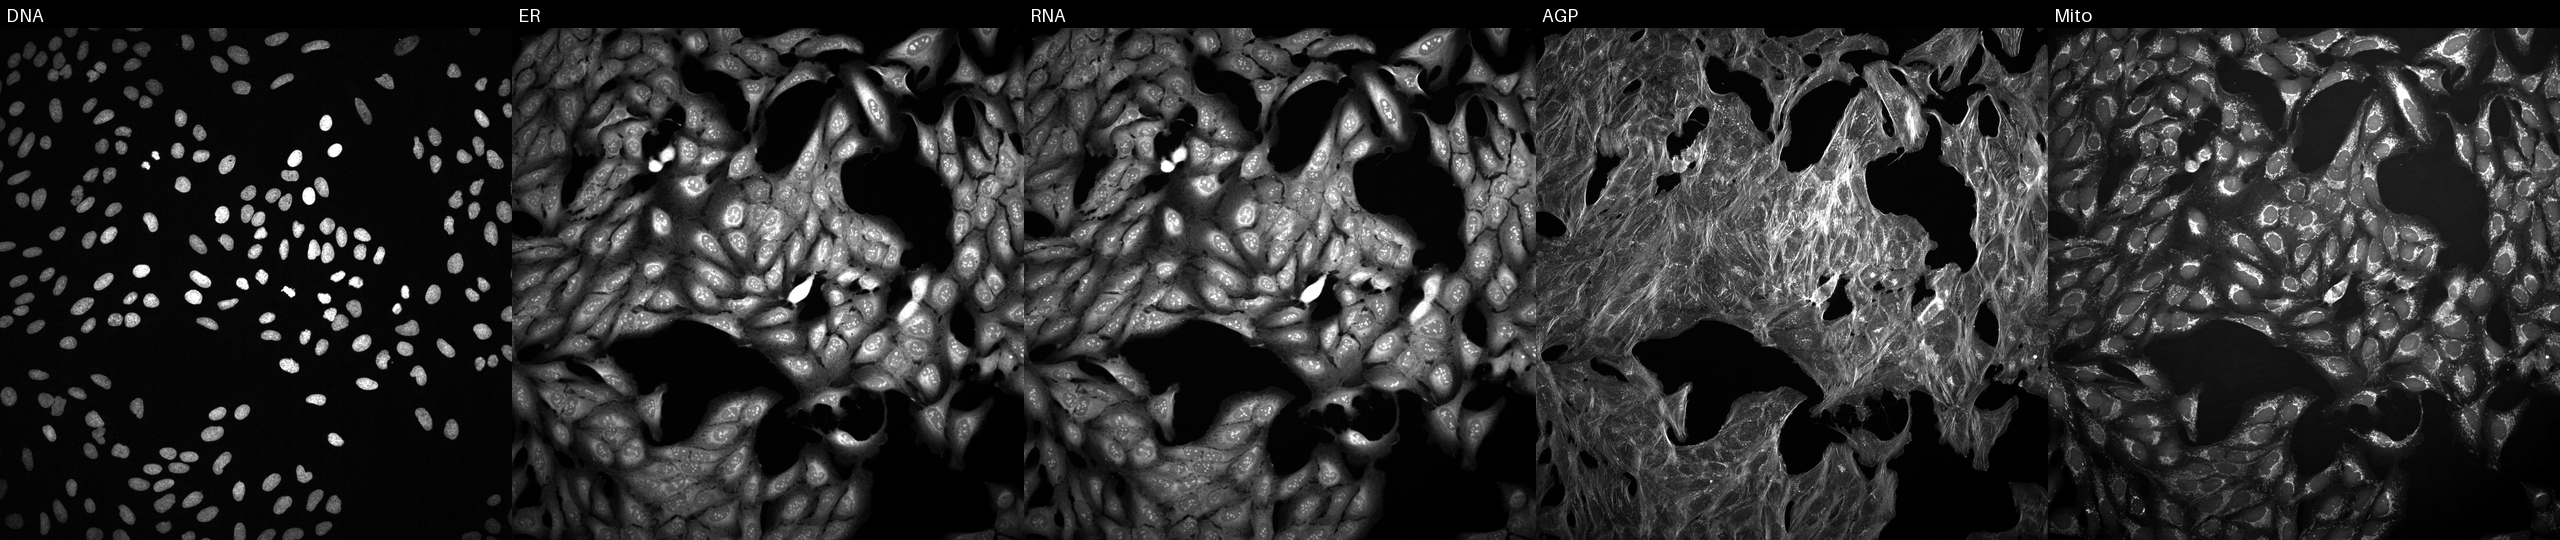
JUMP Cell Painting — TARGET2 plate. U2OS cells exposed to a small-molecule compound (InChIKey XDJCLCLBSGGNKS-UHFFFAOYSA-N) (JUMP id JCP2022_102936). From left to right: DNA, ER, RNA, AGP, and Mito.